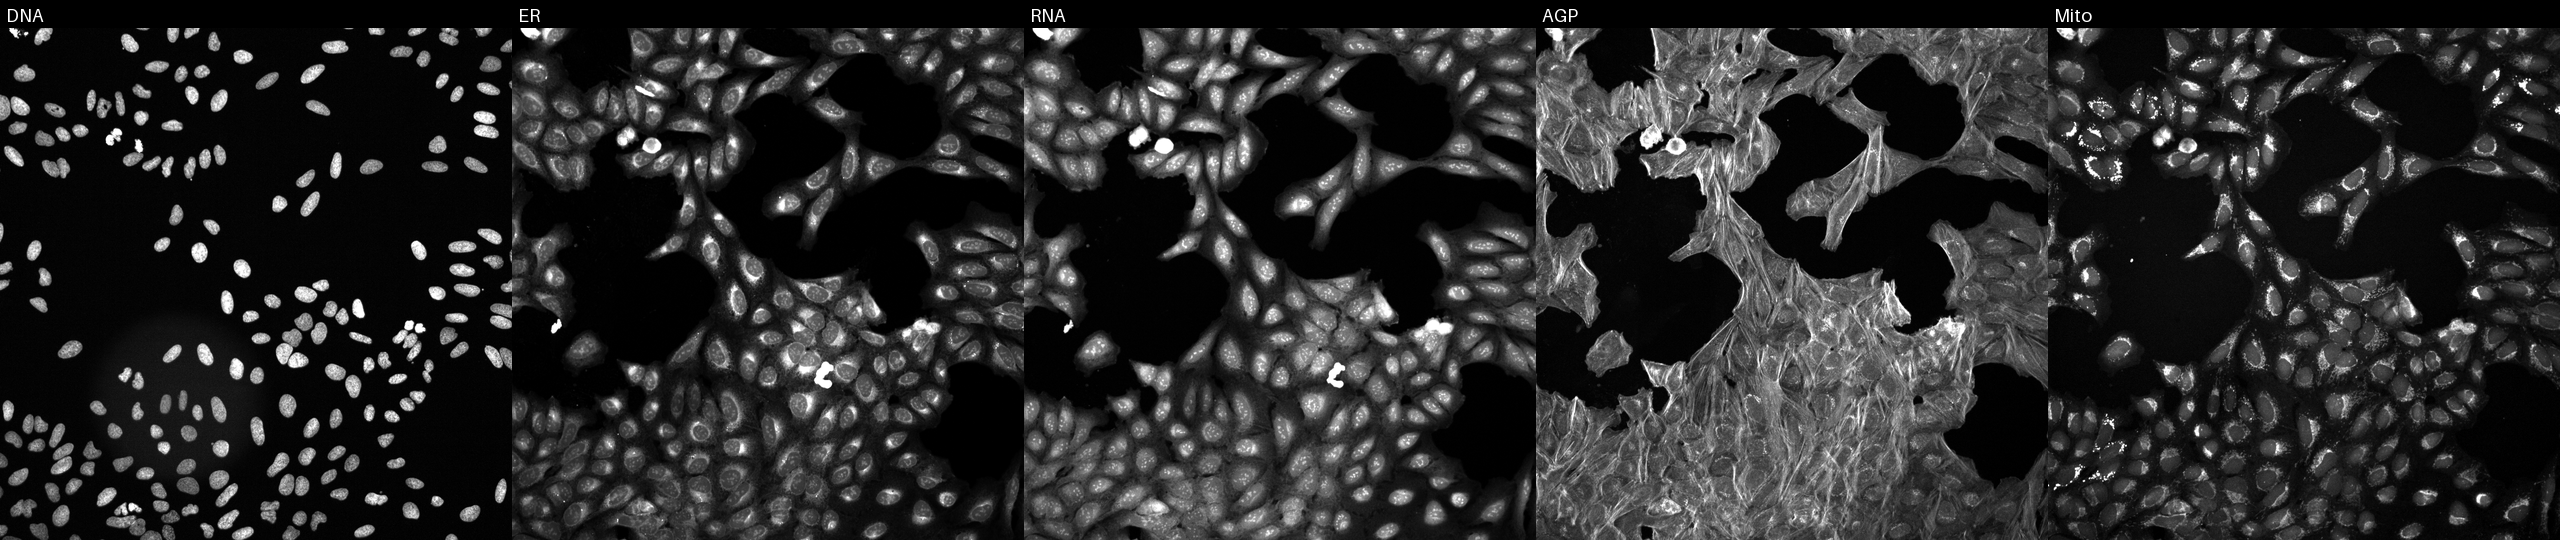
Five-channel Cell Painting image of U2OS cells perturbed with a small-molecule compound. The five panels, left to right, show Hoechst 33342, concanavalin A, SYTO 14, phalloidin and WGA, MitoTracker.